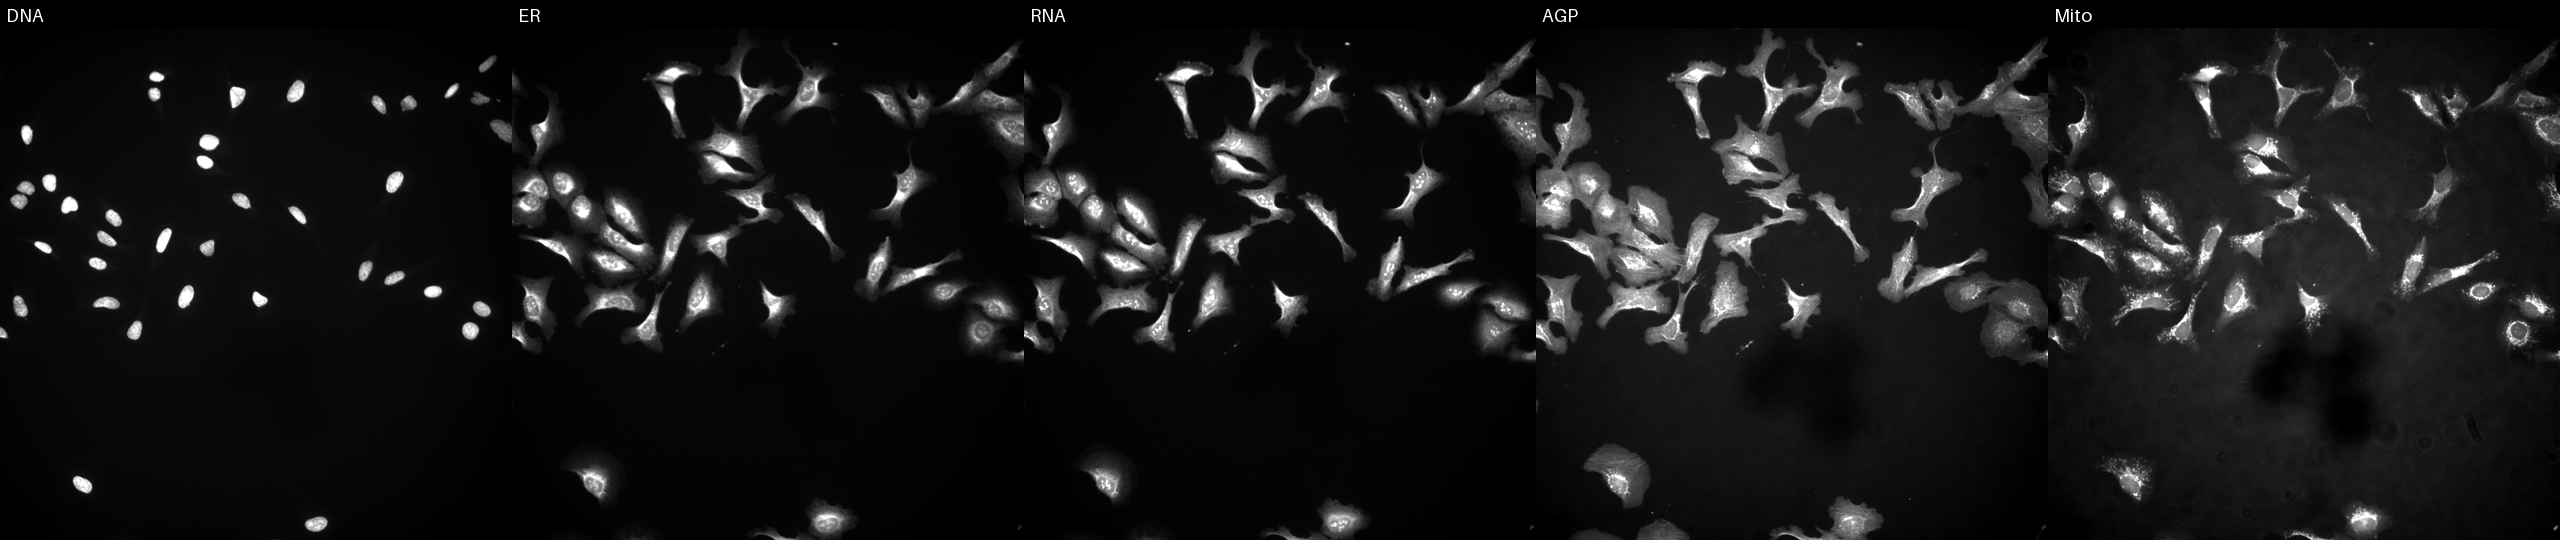
U2OS cells, Cell Painting assay, overexpressing ADAM18 via ORF transduction. Channels (left→right): DNA, ER, RNA, AGP, and Mito. Each panel is percentile-stretched 16-bit fluorescence.